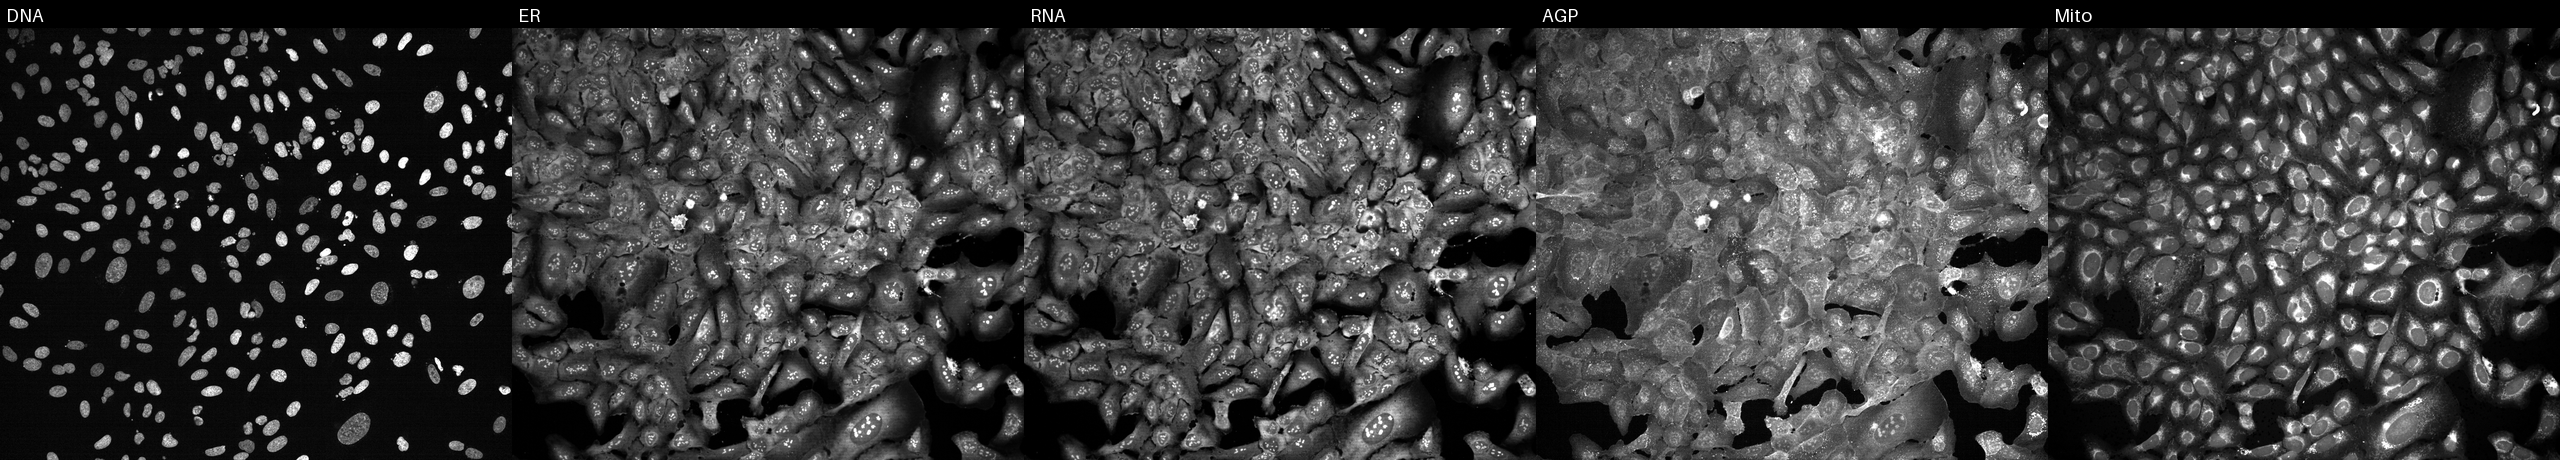
U2OS cells, Cell Painting assay, with UGT2B7 knocked out by CRISPR. Panels show, left to right, Hoechst 33342, concanavalin A, SYTO 14, phalloidin and WGA, MitoTracker. Each panel is percentile-stretched 16-bit fluorescence. Source 13, plate CP-CC9-R5-01, well D09.